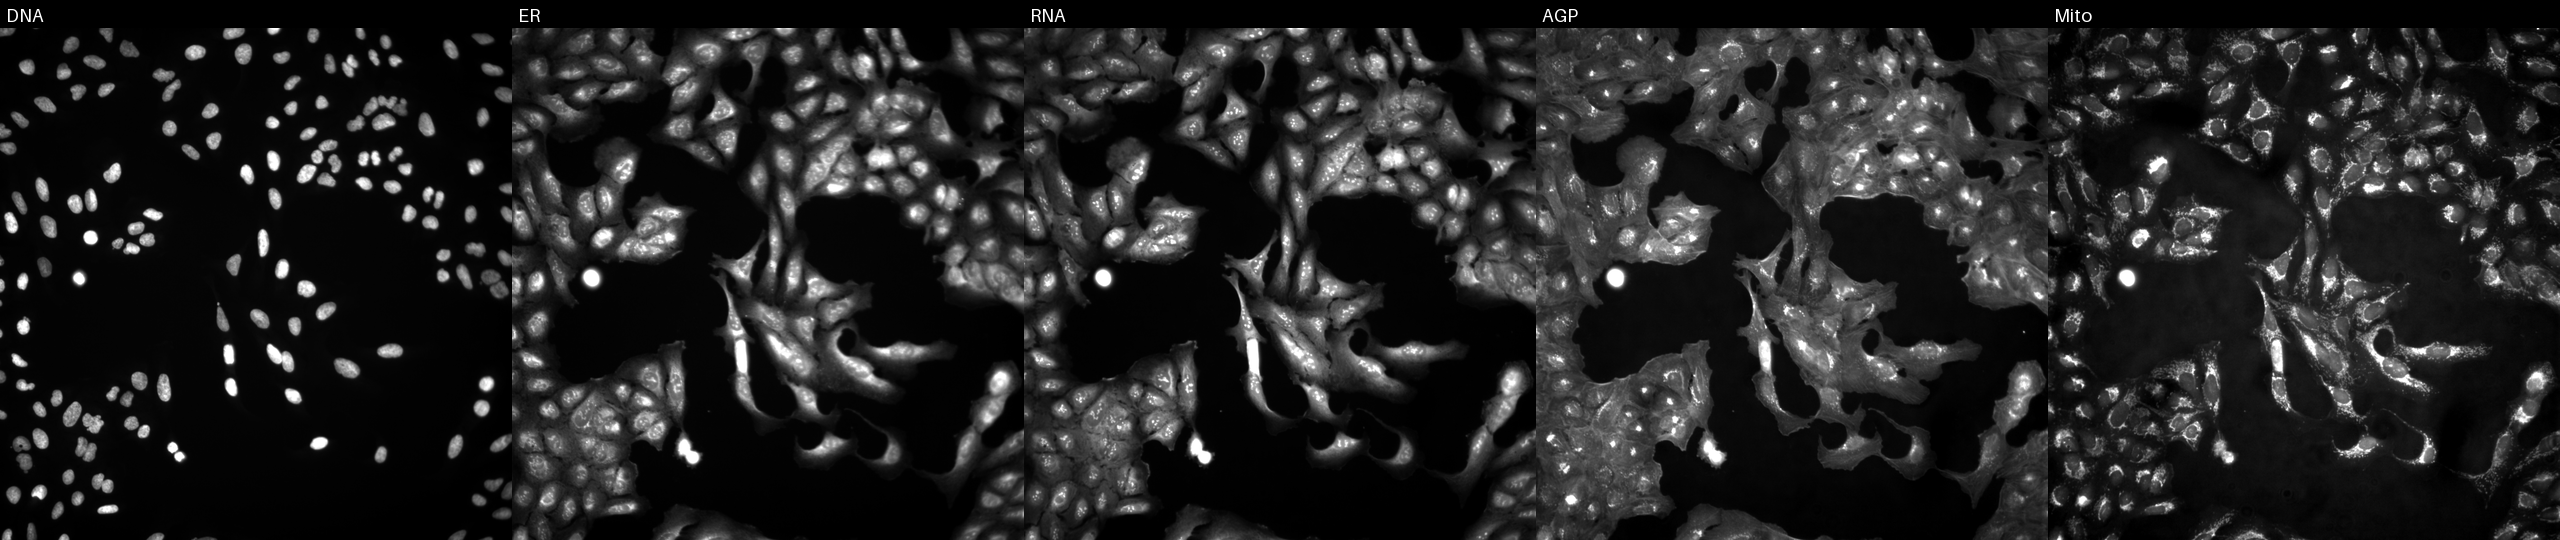
High-content fluorescence microscopy (Cell Painting). Cell line: U2OS. Perturbation: in an empty control well (no perturbation). Panels show, left to right, Hoechst 33342, concanavalin A, SYTO 14, phalloidin and WGA, MitoTracker. Source 4, plate BR00123946, well H20.